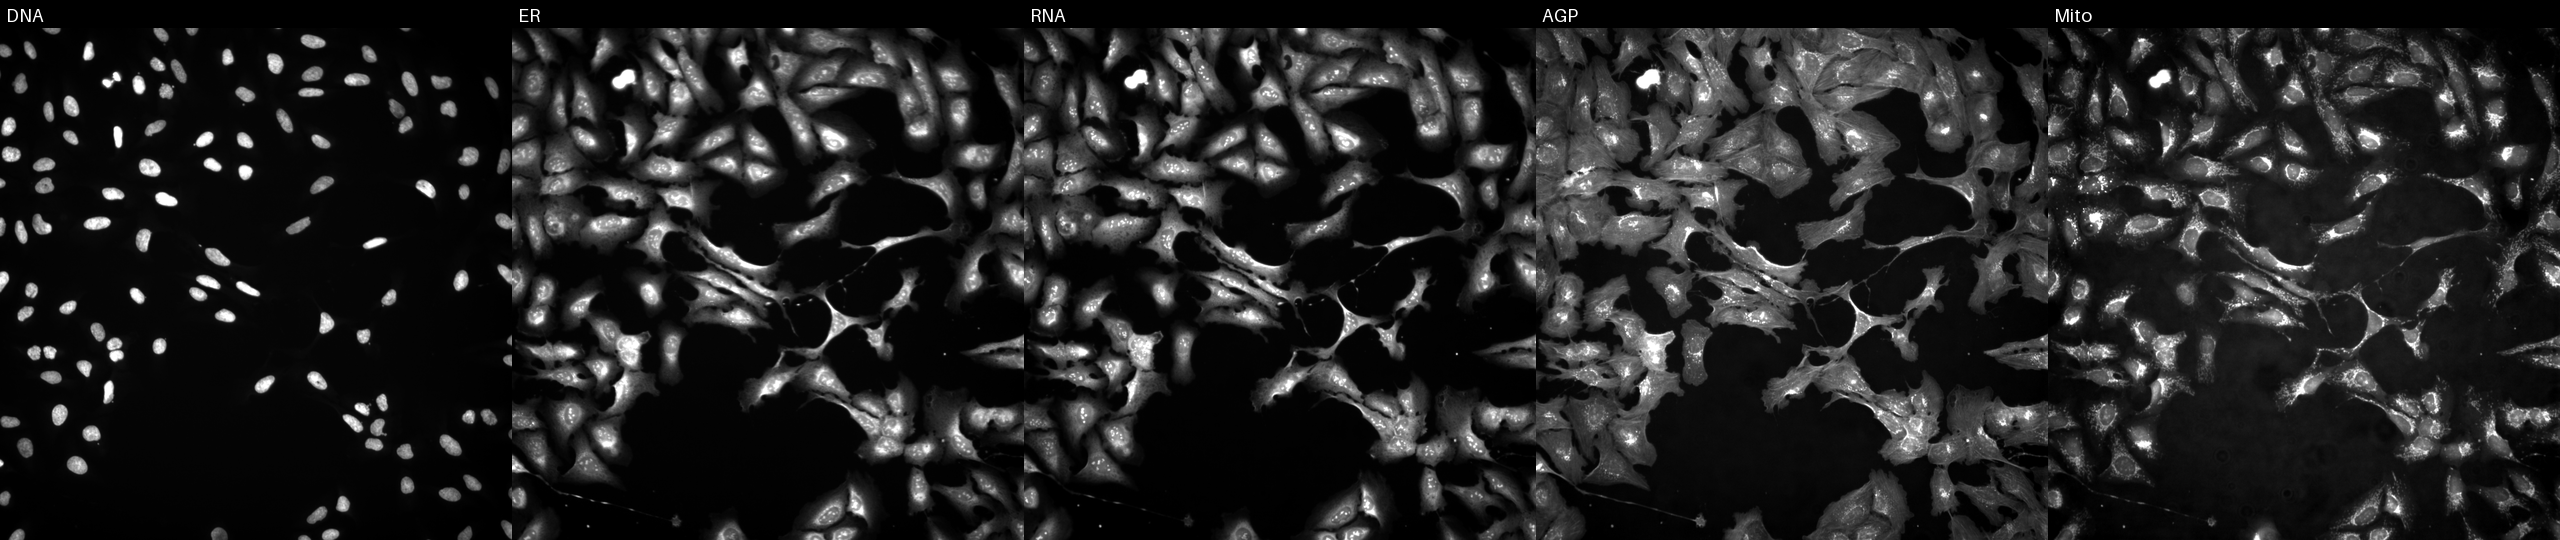
Five-channel Cell Painting image of U2OS cells with NTRK1 overexpressed (ORF) (JUMP id JCP2022_913746). Channels (left→right): DNA (nuclei); ER (endoplasmic reticulum); RNA (nucleoli and cytoplasmic RNA); AGP (actin cytoskeleton, Golgi, and plasma membrane); Mito (mitochondria).